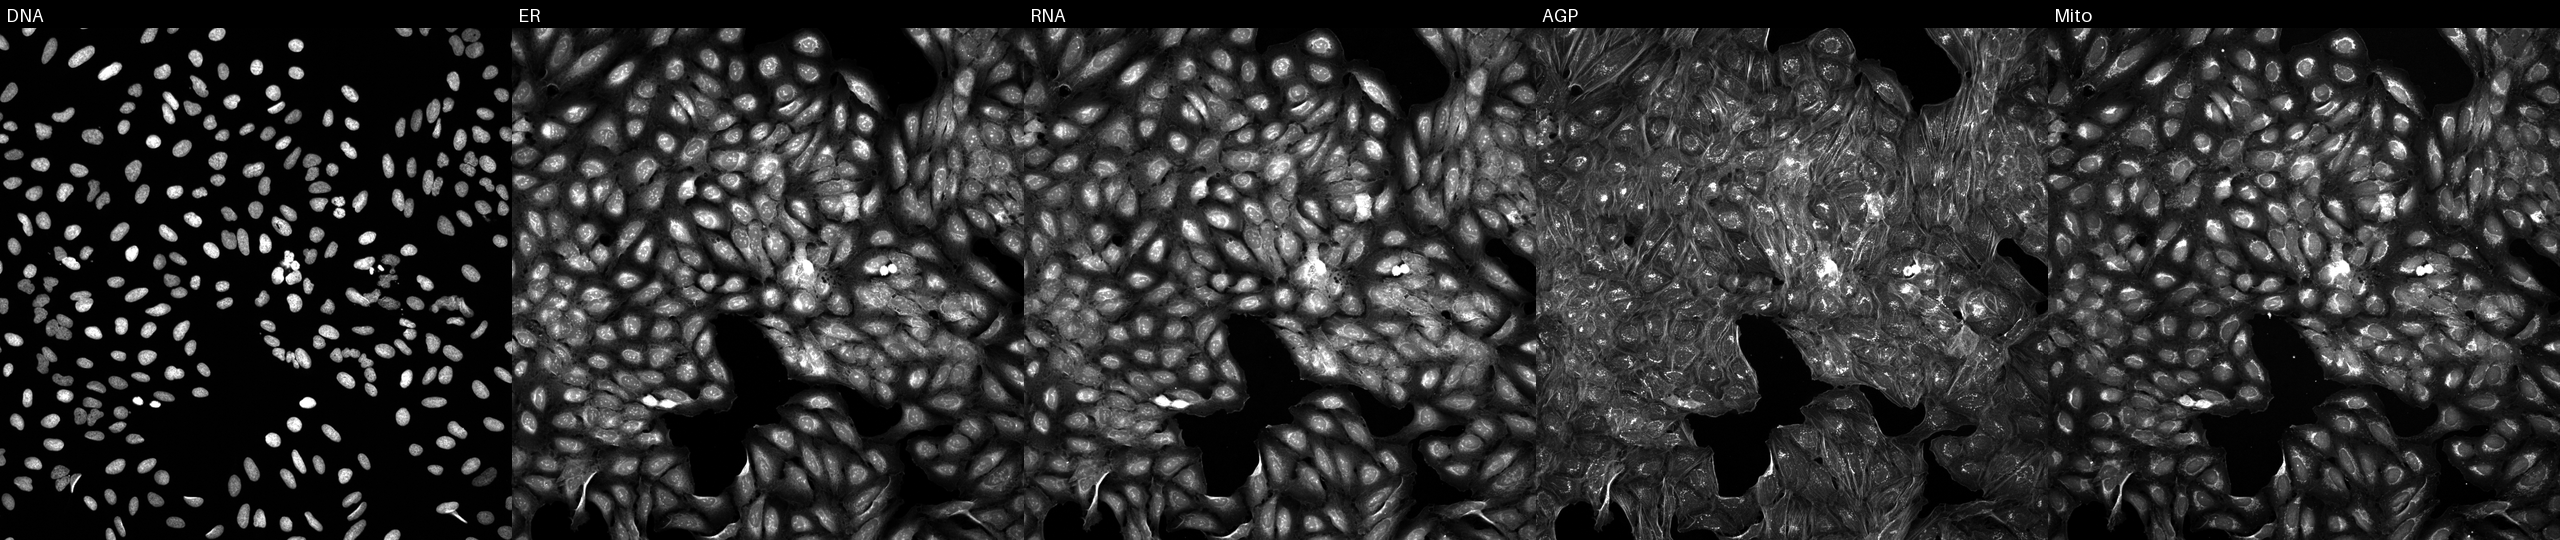
From left to right: DNA (nuclei); ER (endoplasmic reticulum); RNA (nucleoli and cytoplasmic RNA); AGP (actin cytoskeleton, Golgi, and plasma membrane); Mito (mitochondria). U2OS osteosarcoma cells treated with a small-molecule compound (InChIKey XXJWOGUSAIPLTD-UHFFFAOYSA-N). Cell Painting assay, JUMP-CP dataset.